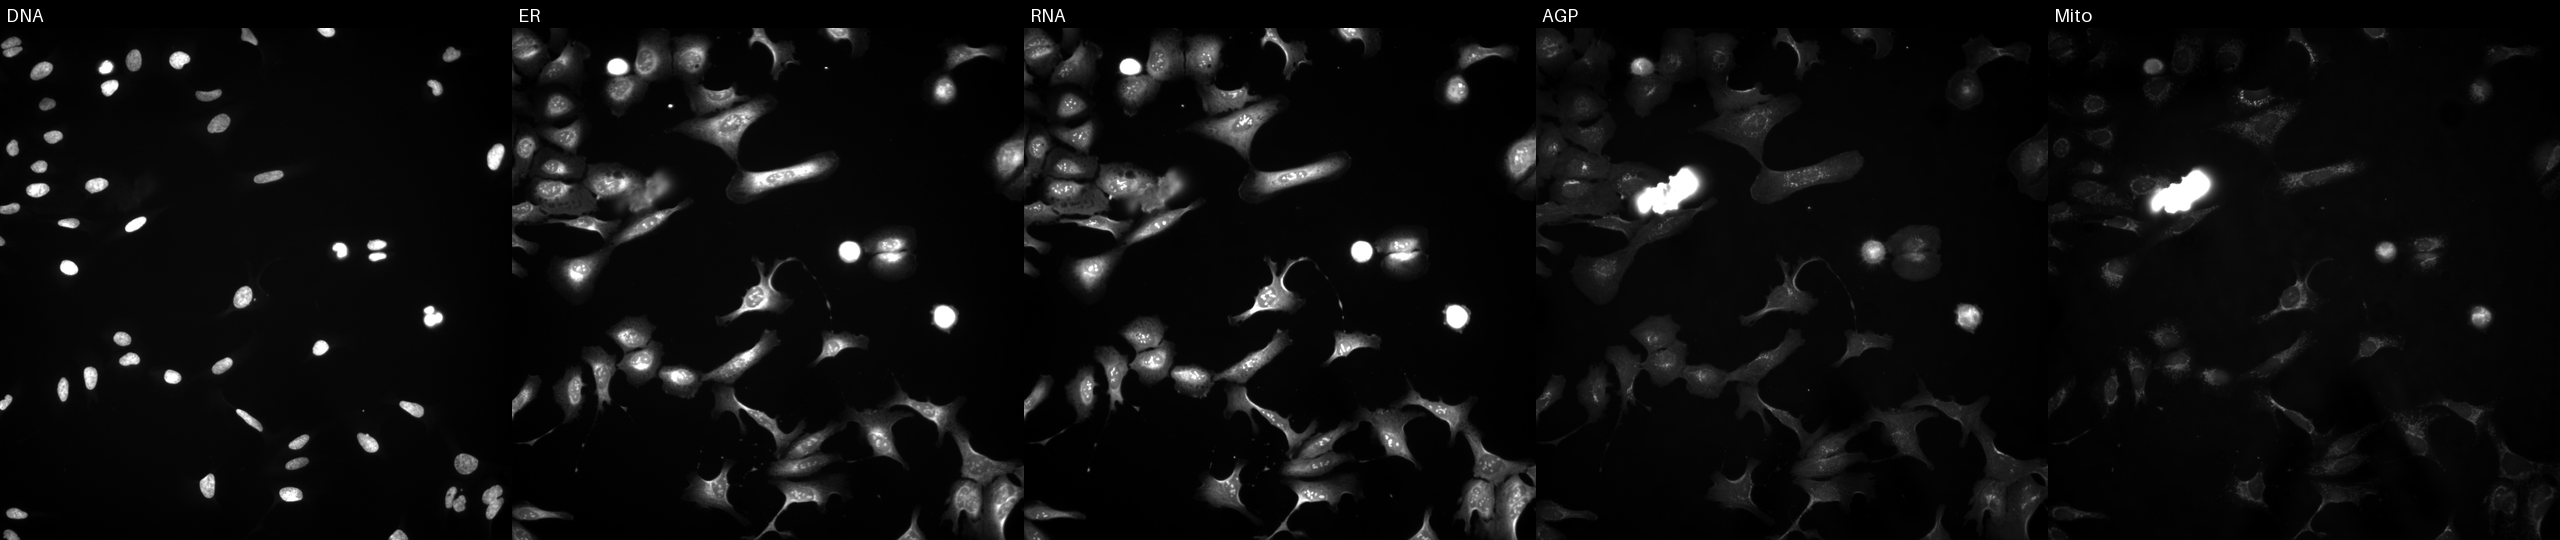
This image strip shows the five Cell Painting channels for a single field of U2OS cells overexpressing NALCN via ORF transduction (JUMP id JCP2022_912568). From left to right: DNA, ER, RNA, AGP, and Mito. Source 4, plate BR00121543, well J15.